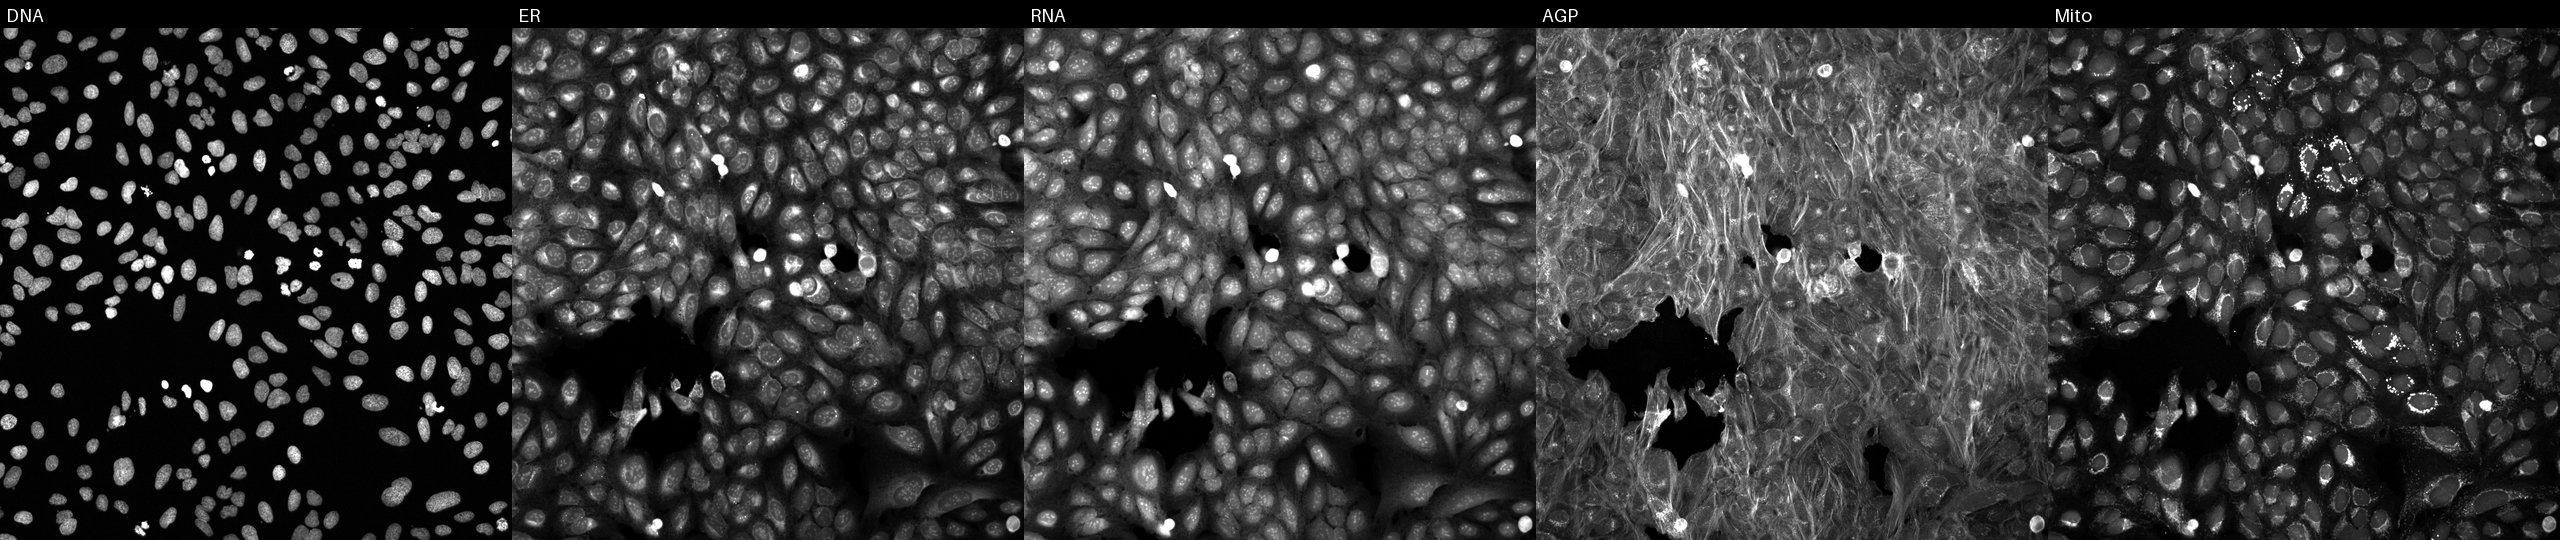
Five-channel Cell Painting image of U2OS cells treated with DMSO vehicle only (negative control). The five panels, left to right, show Hoechst 33342, concanavalin A, SYTO 14, phalloidin and WGA, MitoTracker. Source 6, plate 110000294901, well E22.